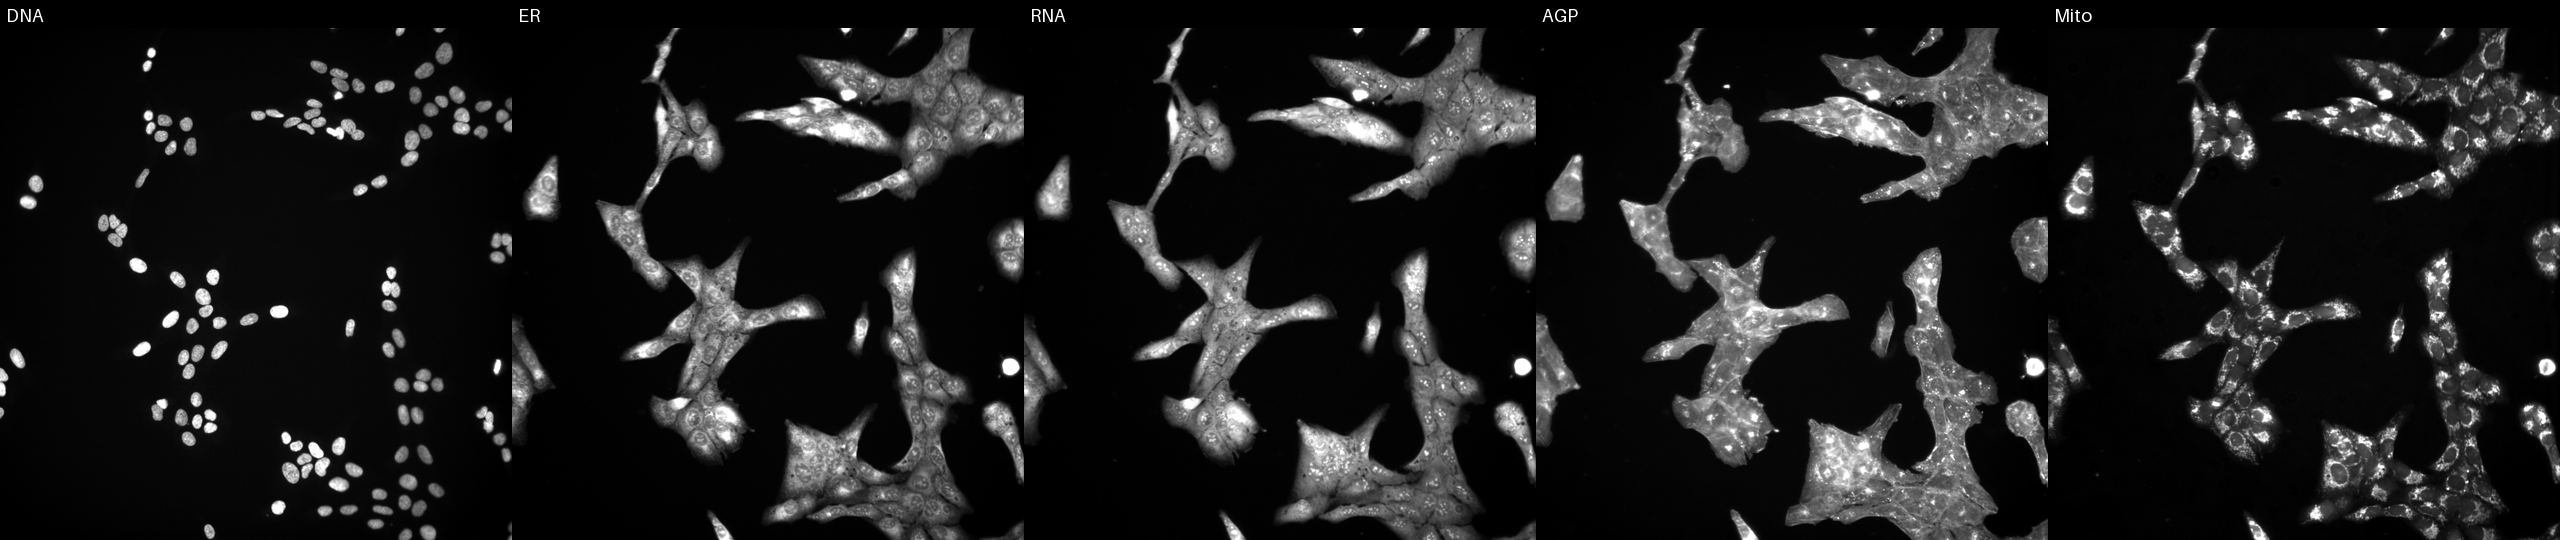
High-content fluorescence microscopy (Cell Painting). Cell line: U2OS. Perturbation: treated with a small-molecule compound (InChIKey VHHVPDKNKPNKHY-UHFFFAOYSA-N) [SMILES: CC(C)C1c2ccc(F)cc2CCC1(CCN(C)CCCc1nc2ccccc2[nH]1)OC(=O)C1CC1]. The five panels, left to right, show DNA (nuclei); ER (endoplasmic reticulum); RNA (nucleoli and cytoplasmic RNA); AGP (actin cytoskeleton, Golgi, and plasma membrane); Mito (mitochondria).